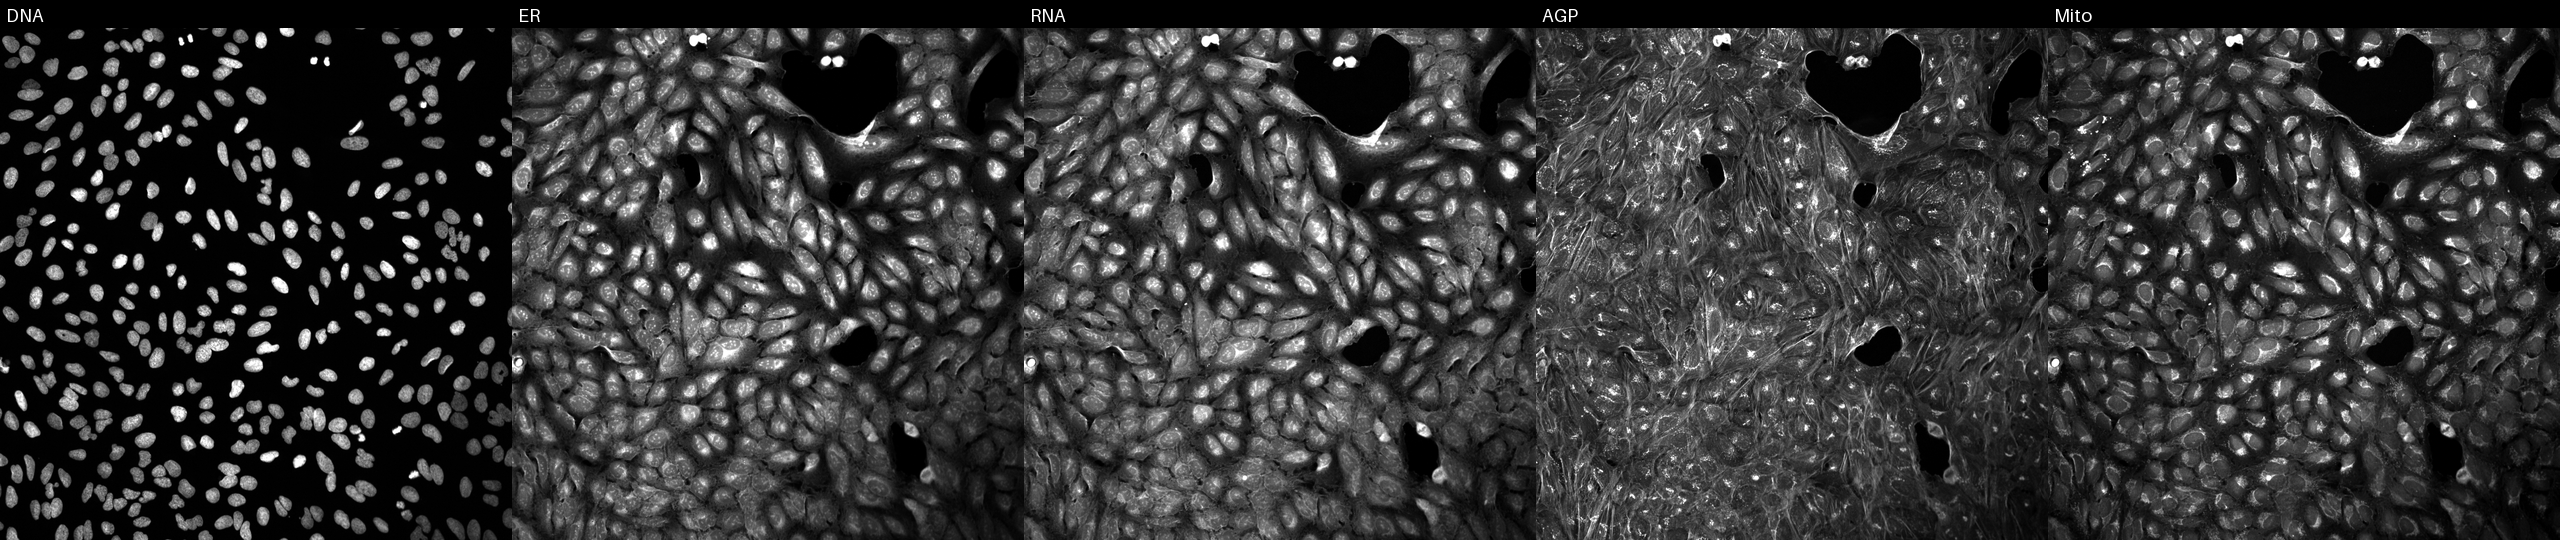
U2OS cells, Cell Painting assay, treated with a small-molecule compound. Panels show, left to right, DNA (nuclei); ER (endoplasmic reticulum); RNA (nucleoli and cytoplasmic RNA); AGP (actin cytoskeleton, Golgi, and plasma membrane); Mito (mitochondria). Each panel is percentile-stretched 16-bit fluorescence.